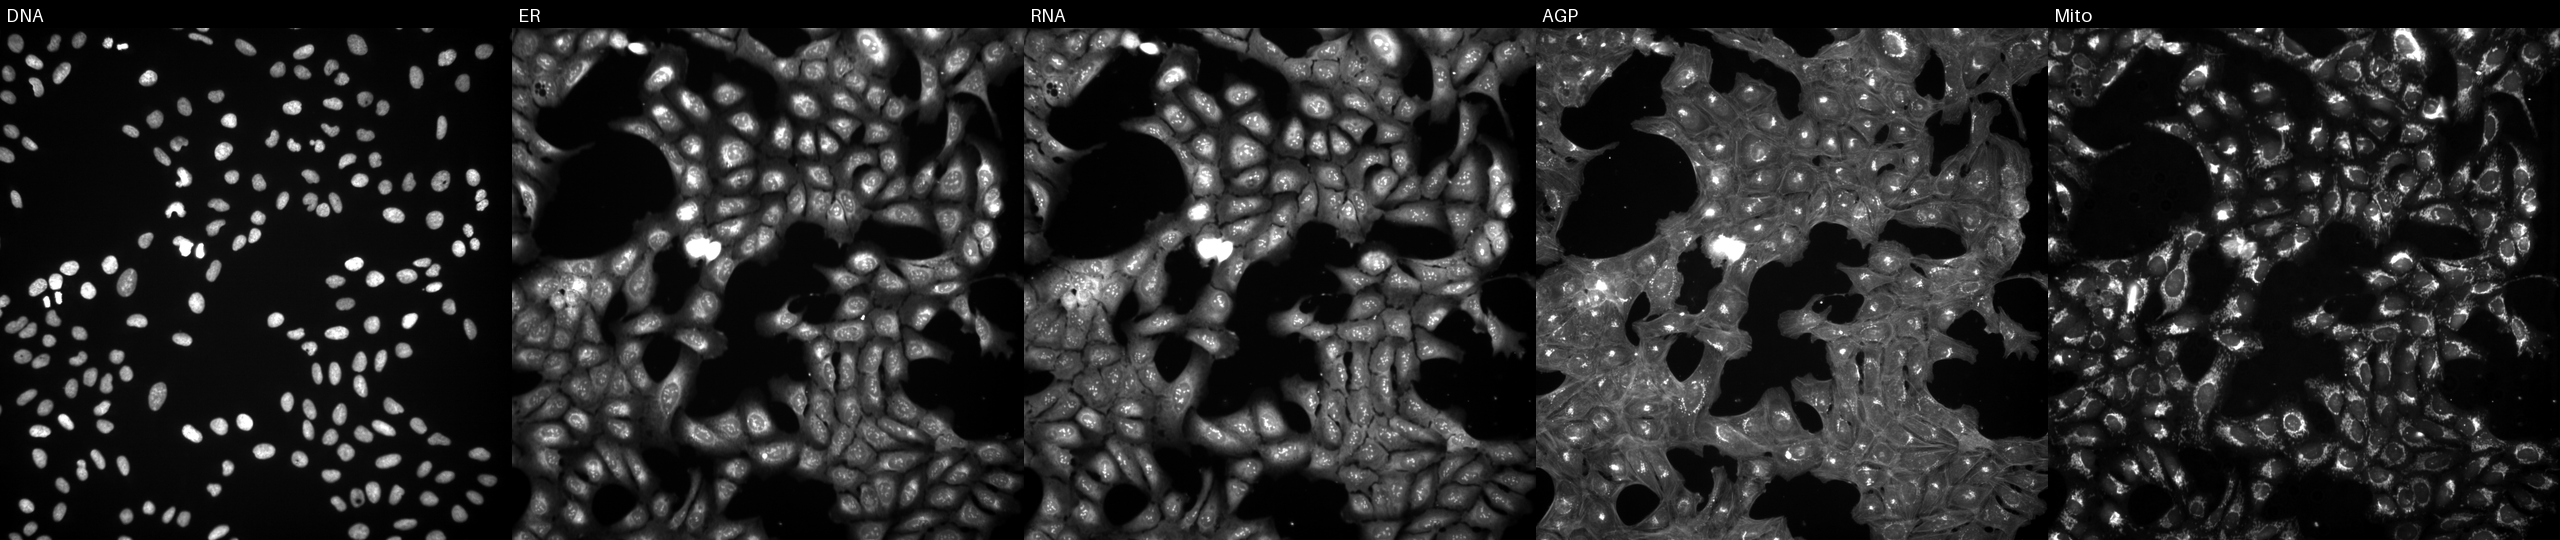
This image strip shows the five Cell Painting channels for a single field of U2OS cells treated with a small-molecule compound (InChIKey JVGBTTIJPBFLTE-UHFFFAOYSA-N) (JUMP id JCP2022_042354). From left to right: Hoechst 33342, concanavalin A, SYTO 14, phalloidin and WGA, MitoTracker. Source 3, plate JCPQC052, well L17.